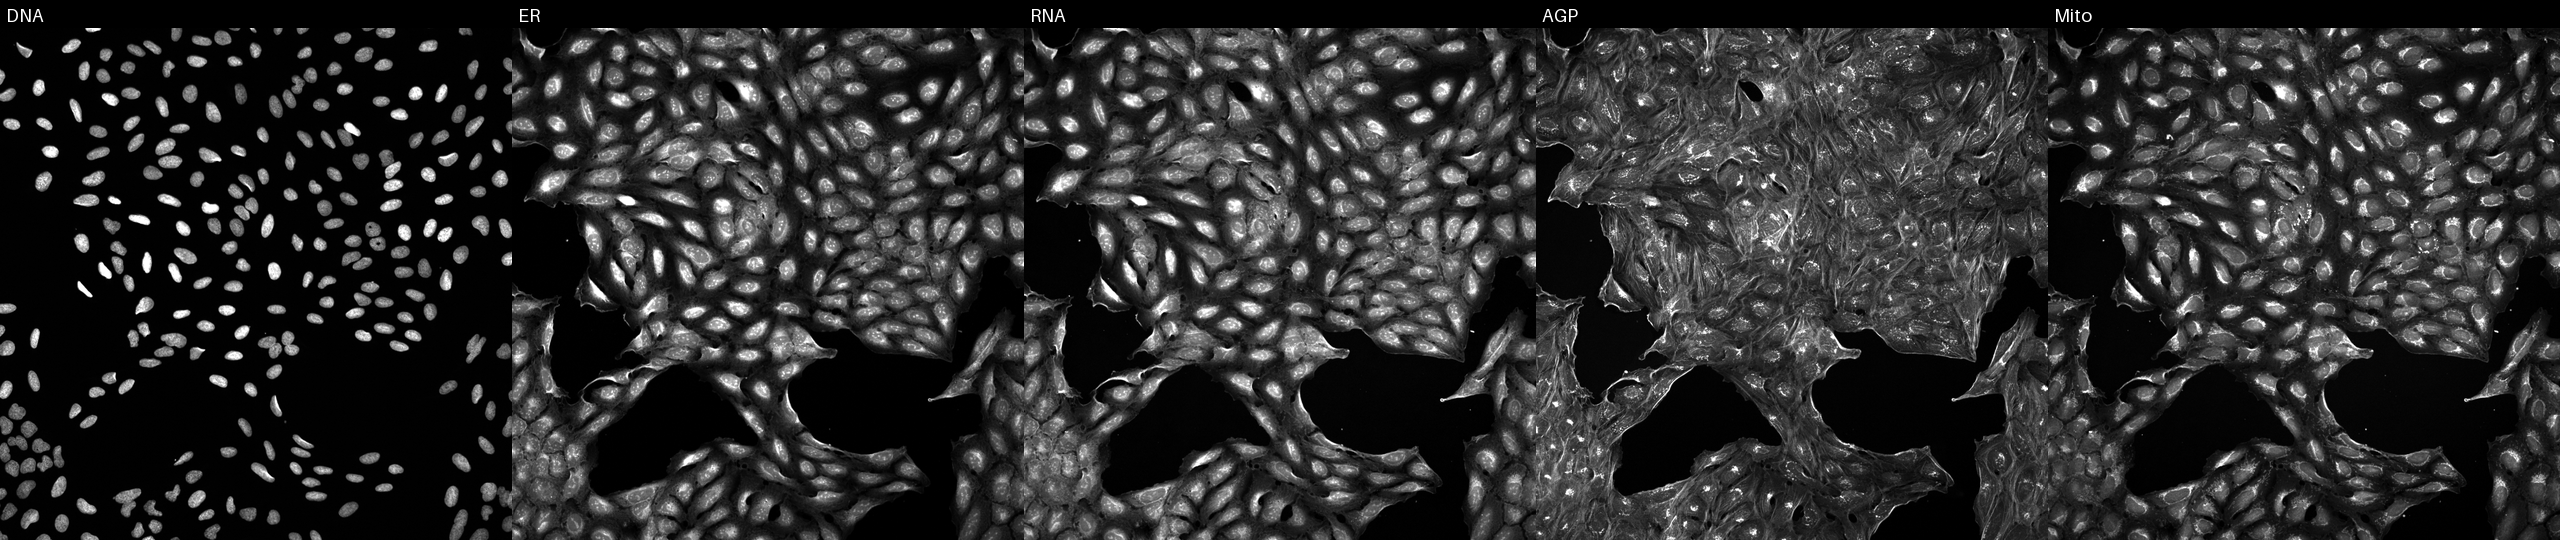
JUMP Cell Painting — COMPOUND plate. U2OS cells treated with DMSO vehicle only (negative control). From left to right: Hoechst 33342, concanavalin A, SYTO 14, phalloidin and WGA, MitoTracker.